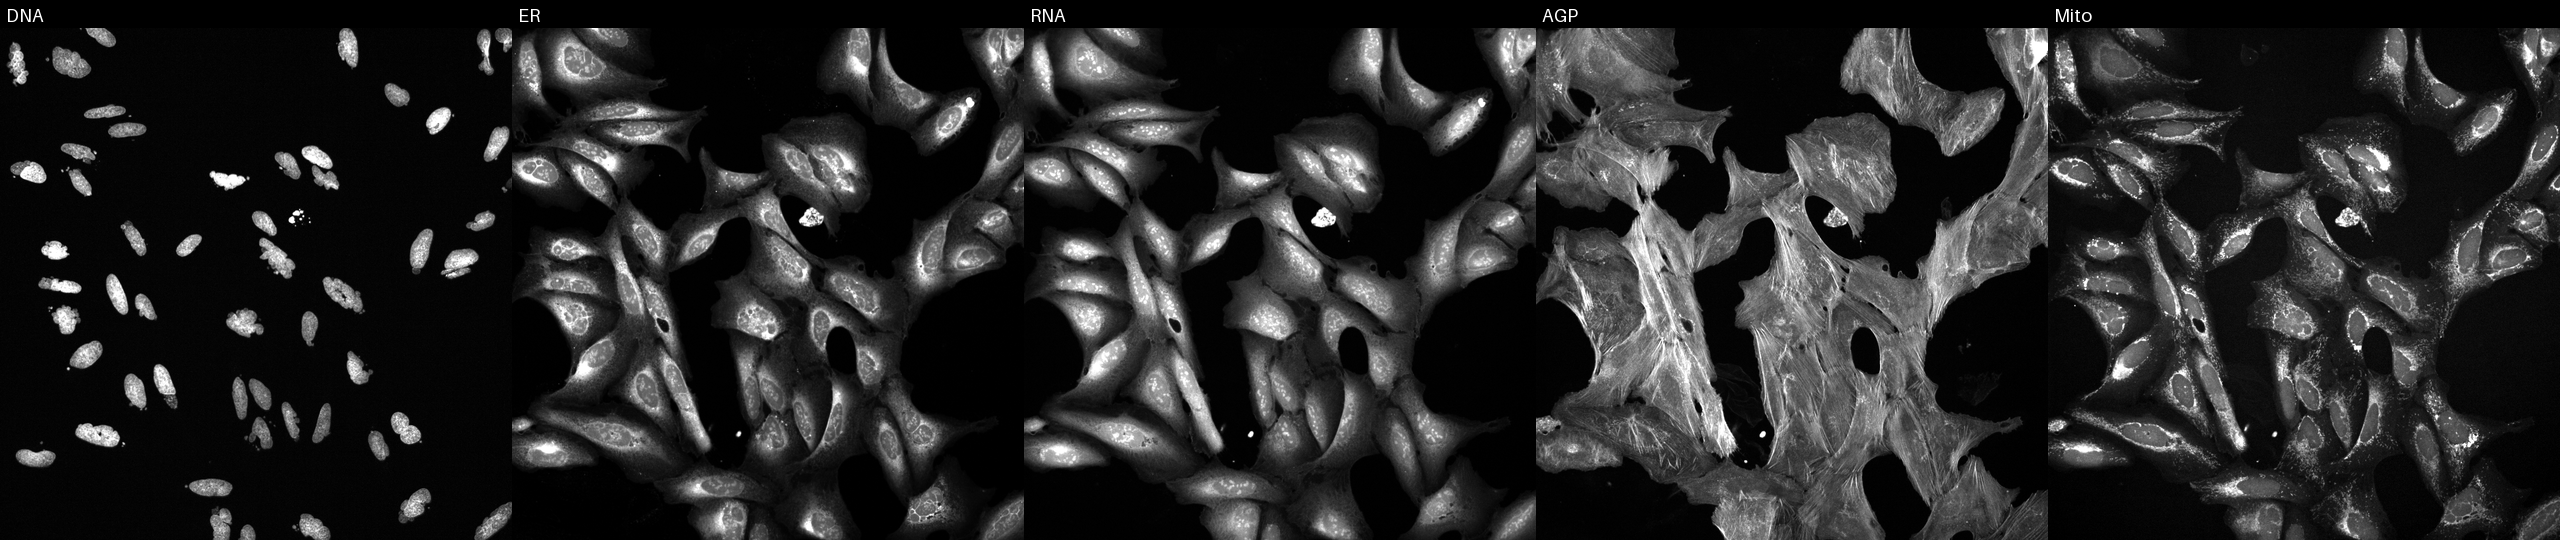
JUMP Cell Painting — TARGET2 plate. U2OS cells exposed to a small-molecule compound (InChIKey KRBSMMVJJVHVCB-UHFFFAOYSA-N) (JUMP id JCP2022_046462). The five panels, left to right, show Hoechst 33342, concanavalin A, SYTO 14, phalloidin and WGA, MitoTracker.